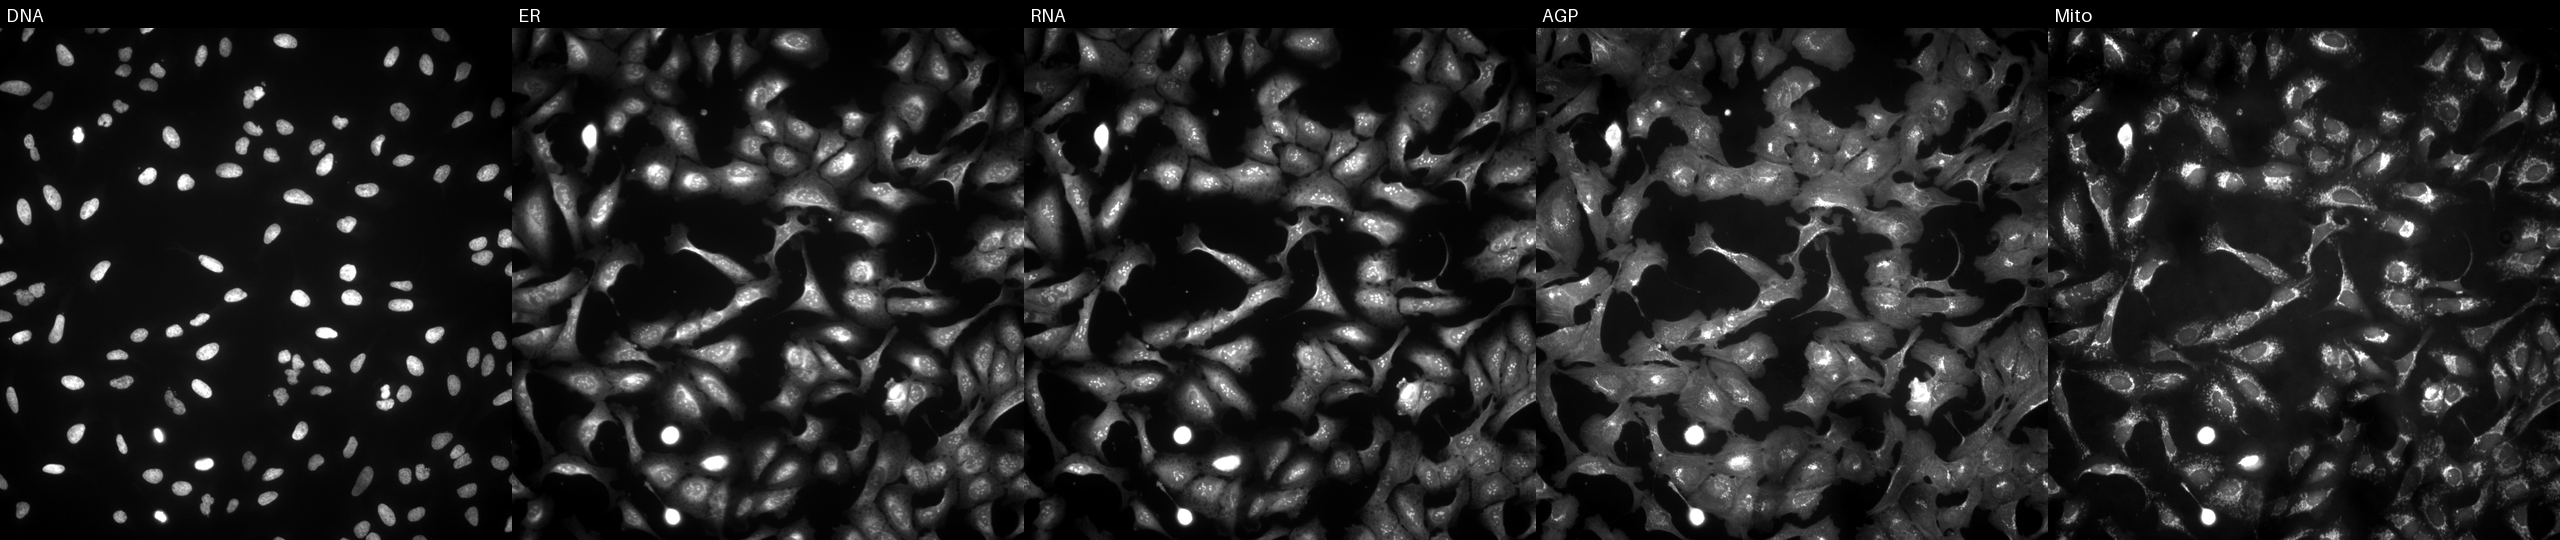
Five-channel Cell Painting image of U2OS cells overexpressing GAD1 via ORF transduction. Channels (left→right): DNA (nuclei); ER (endoplasmic reticulum); RNA (nucleoli and cytoplasmic RNA); AGP (actin cytoskeleton, Golgi, and plasma membrane); Mito (mitochondria).